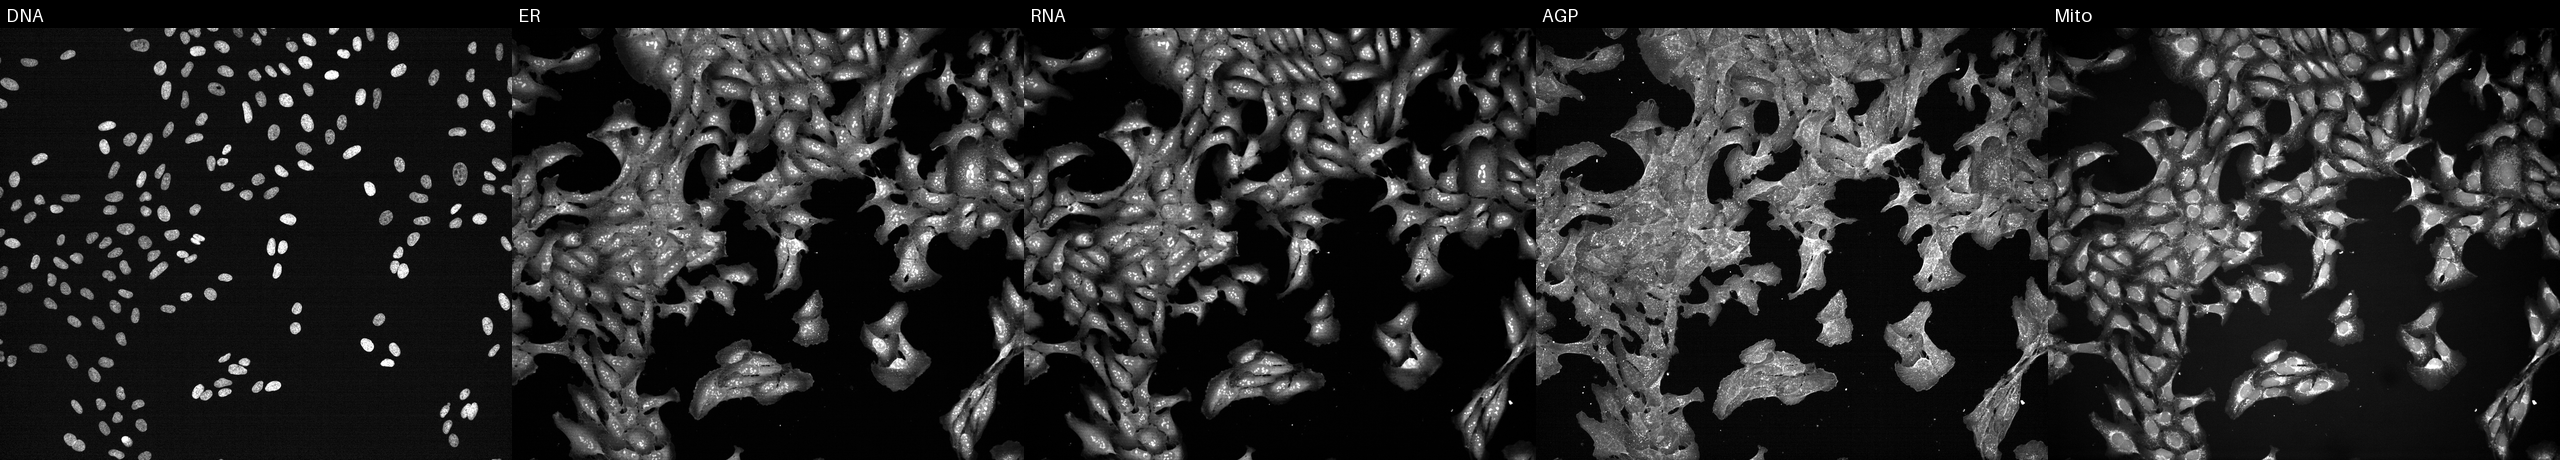
Five-channel Cell Painting image of U2OS cells perturbed with a small-molecule compound (InChIKey IIQUYGWWHIHOCF-UHFFFAOYSA-N). Channels (left→right): DNA (nuclei); ER (endoplasmic reticulum); RNA (nucleoli and cytoplasmic RNA); AGP (actin cytoskeleton, Golgi, and plasma membrane); Mito (mitochondria).